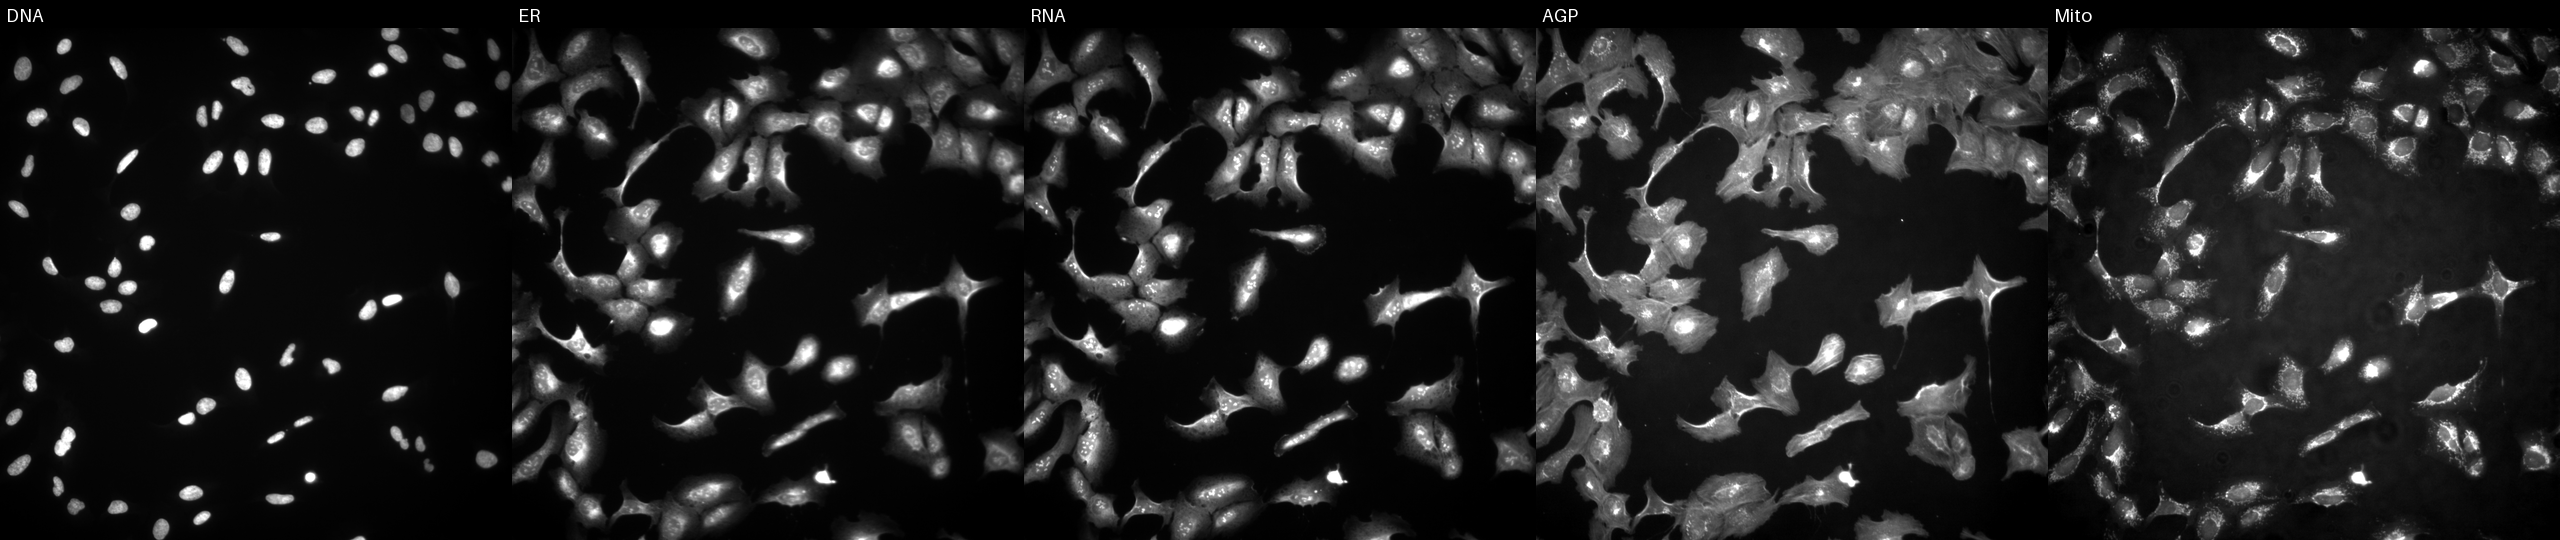
Panels show, left to right, DNA, ER, RNA, AGP, and Mito. U2OS osteosarcoma cells transduced with an ORF construct for IL20RB. Cell Painting assay, JUMP-CP dataset. Source 4, plate BR00123509, well L20.